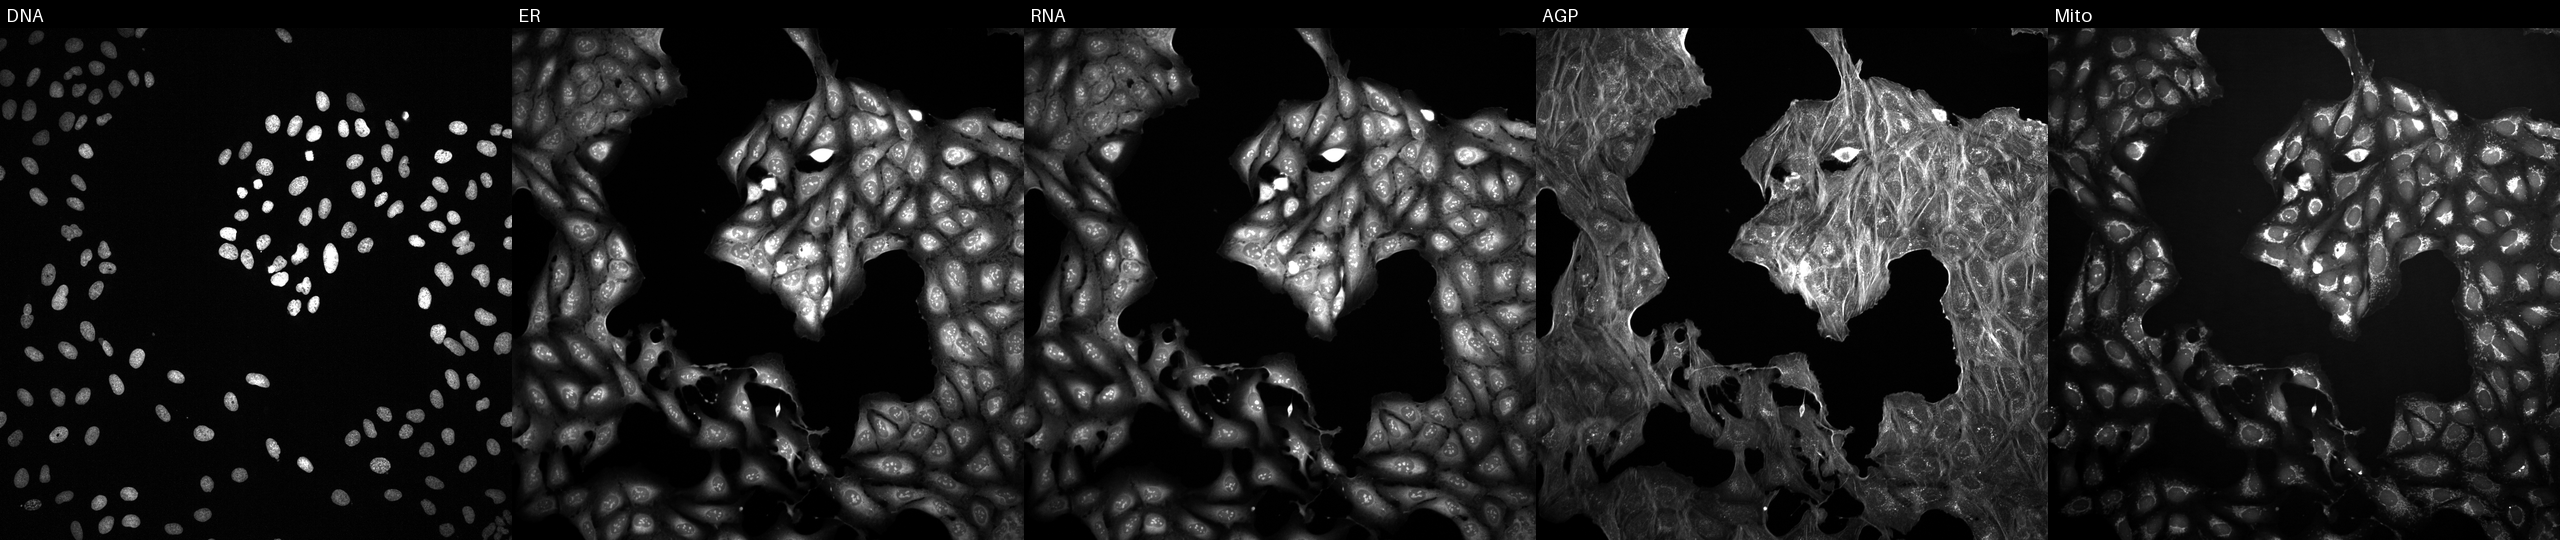
High-content fluorescence microscopy (Cell Painting). Cell line: U2OS. Perturbation: treated with a small-molecule compound (InChIKey HFNKQEVNSGCOJV-UHFFFAOYSA-N) [SMILES: N#CCC(C1CCCC1)n1cc(-c2ncnc3[nH]ccc23)cn1]. From left to right: DNA, ER, RNA, AGP, and Mito.